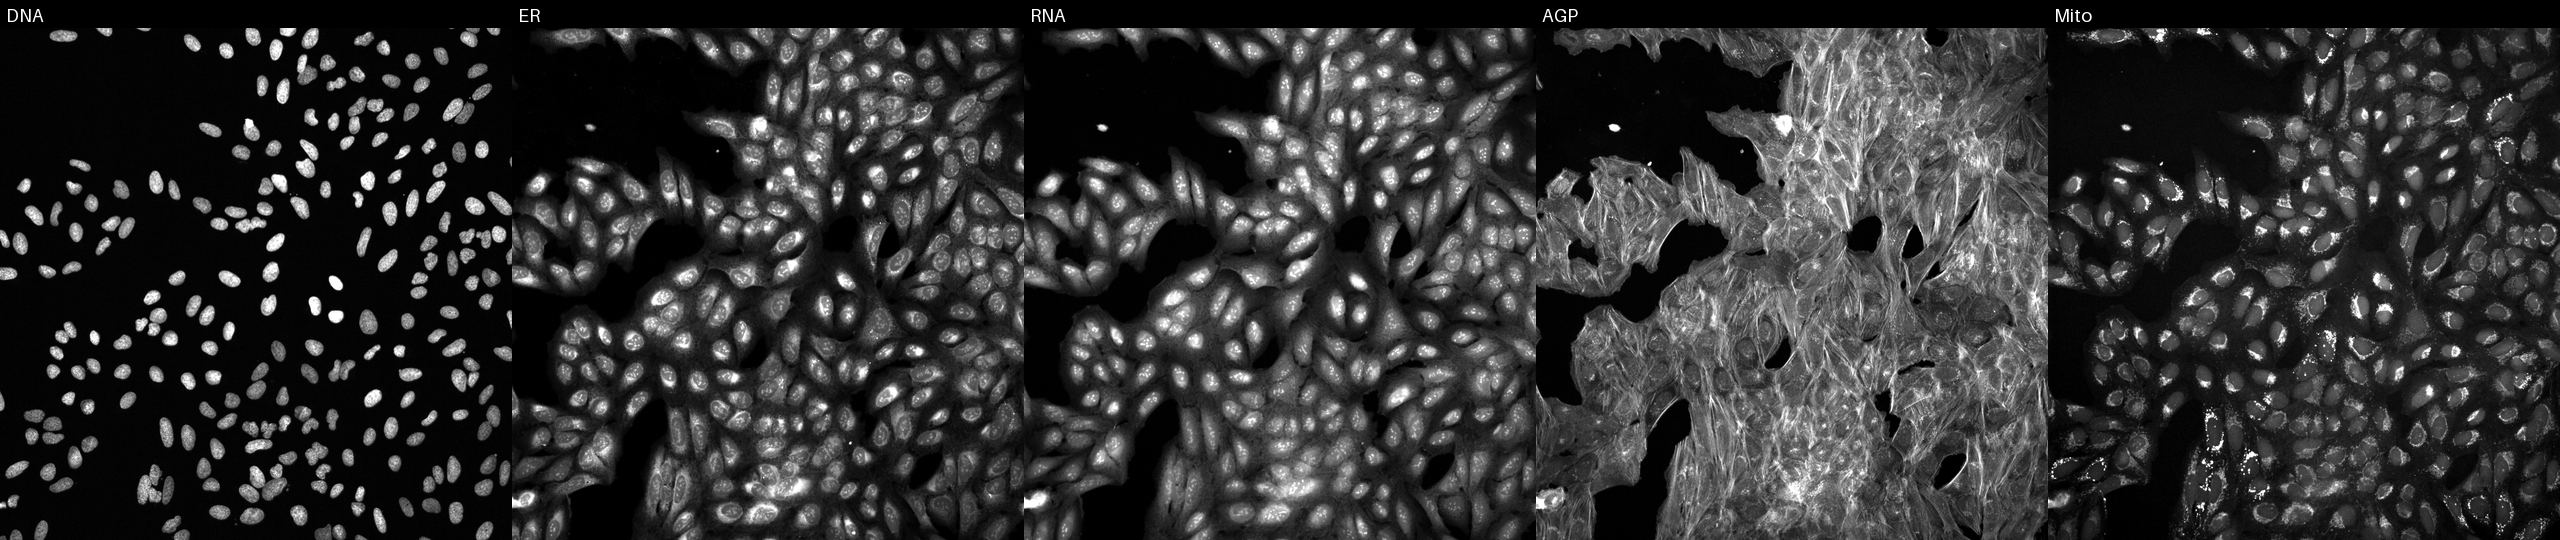
Panels show, left to right, Hoechst 33342, concanavalin A, SYTO 14, phalloidin and WGA, MitoTracker. U2OS osteosarcoma cells treated with a small-molecule compound (InChIKey QRMSDAAFBLQZTR-UHFFFAOYSA-N) (JUMP id JCP2022_075431). Cell Painting assay, JUMP-CP dataset. Source 6, plate 110000293083, well N03.